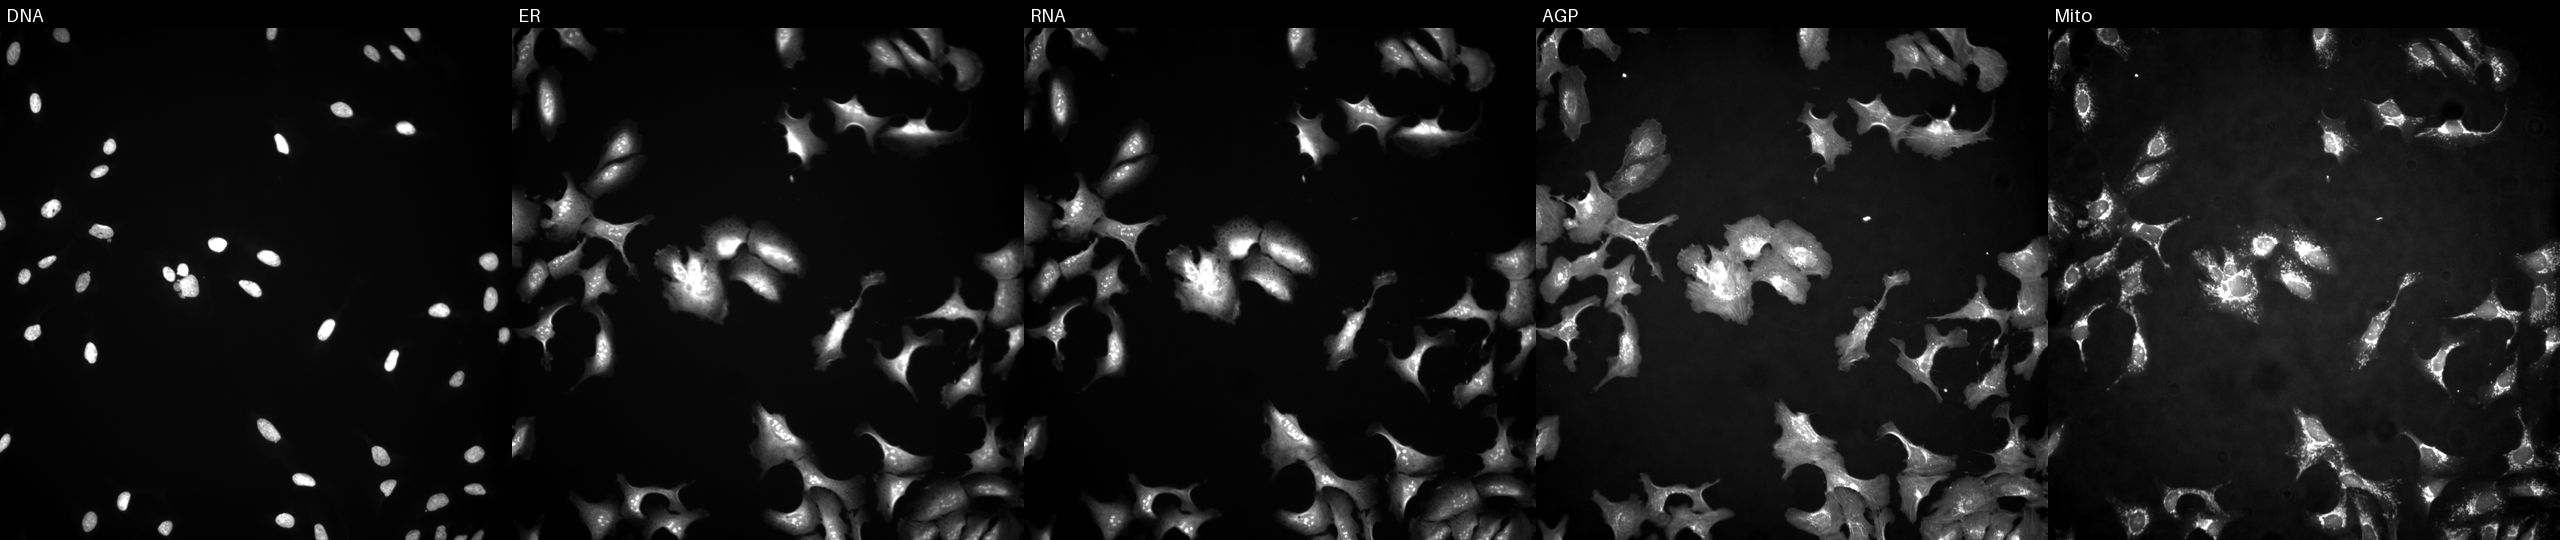
The five panels, left to right, show DNA, ER, RNA, AGP, and Mito. U2OS osteosarcoma cells expressing eGFP (ORF positive control) (JUMP id JCP2022_915132). Cell Painting assay, JUMP-CP dataset.